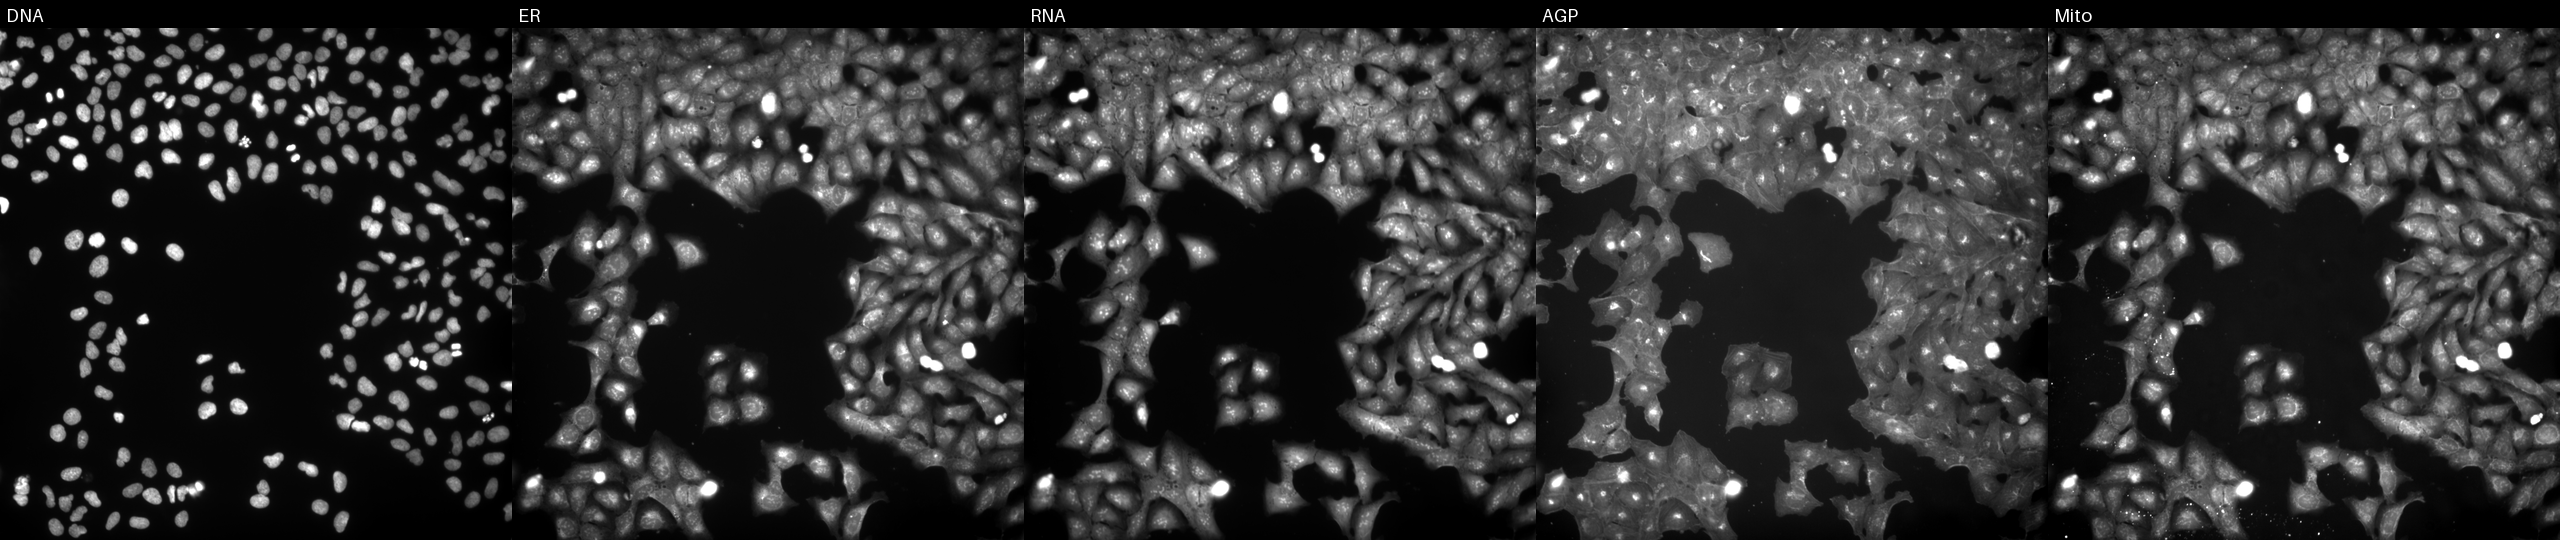
High-content fluorescence microscopy (Cell Painting). Cell line: U2OS. Perturbation: exposed to the positive-control compound NVS-PAK1-1. Channels (left→right): DNA (nuclei); ER (endoplasmic reticulum); RNA (nucleoli and cytoplasmic RNA); AGP (actin cytoskeleton, Golgi, and plasma membrane); Mito (mitochondria). Source 9, plate GR00003382, well N24.